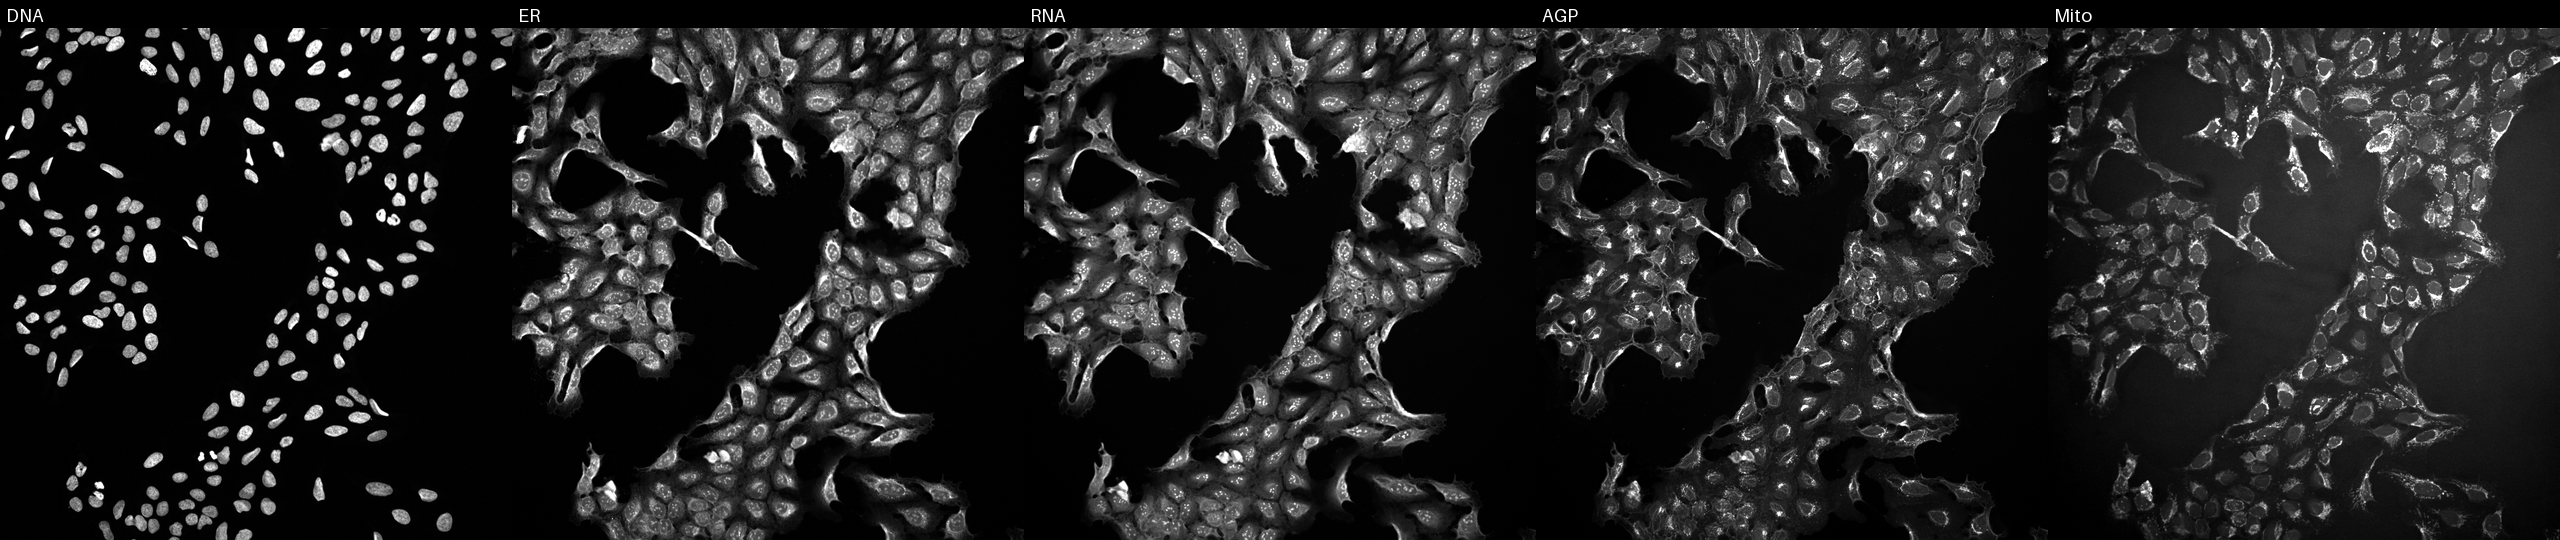
The five panels, left to right, show DNA, ER, RNA, AGP, and Mito. U2OS osteosarcoma cells treated with a small-molecule compound (InChIKey QHKYPYXTTXKZST-UHFFFAOYSA-N) (JUMP id JCP2022_073458). Cell Painting assay, JUMP-CP dataset.